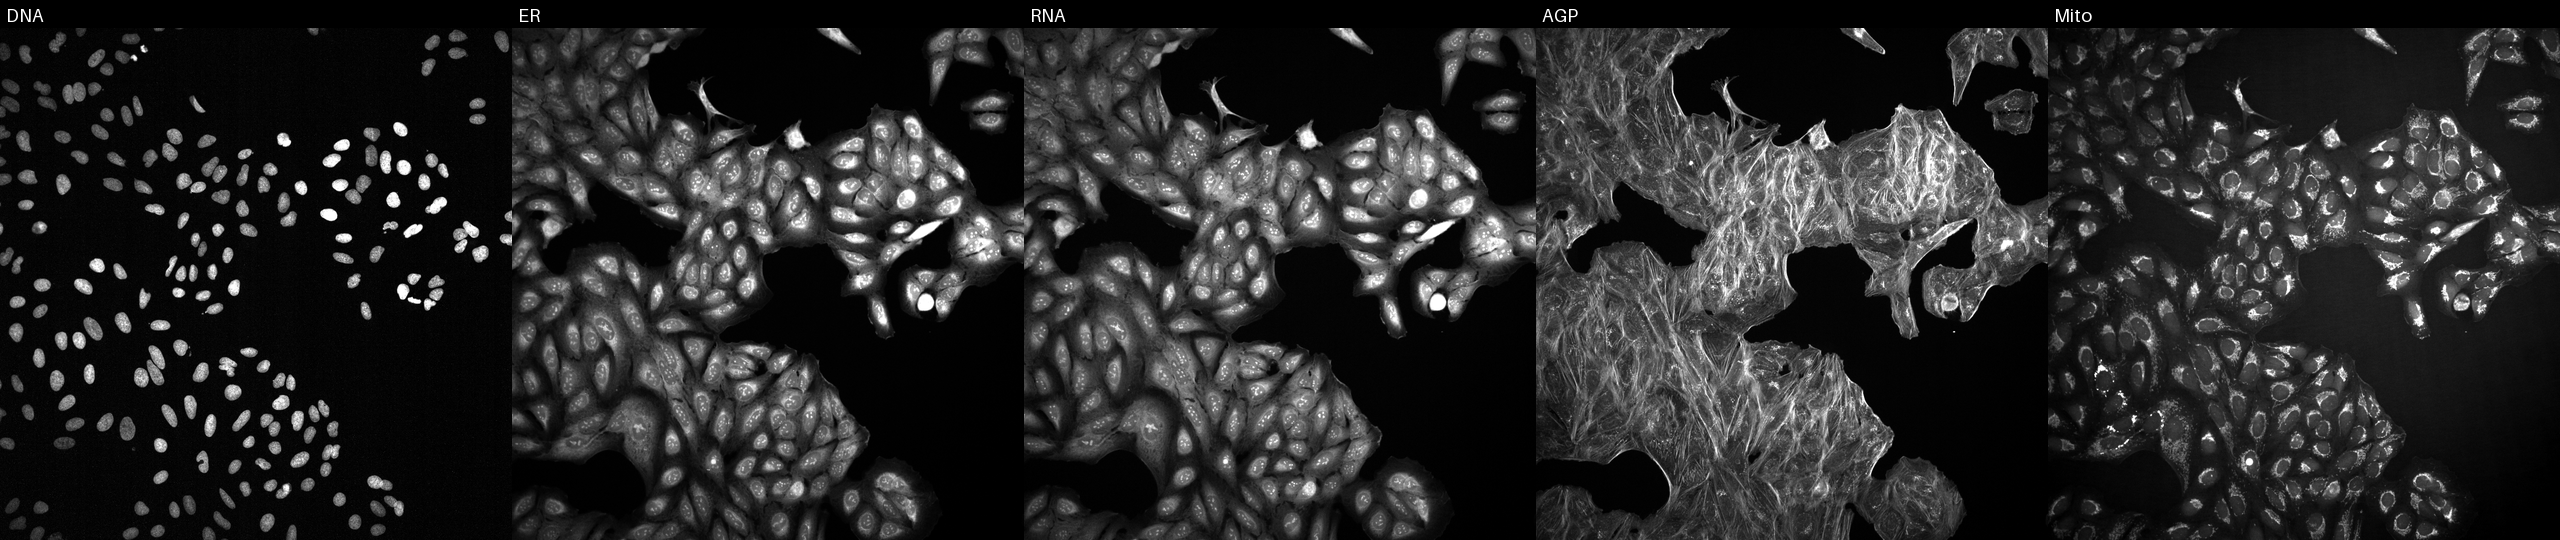
This image strip shows the five Cell Painting channels for a single field of U2OS cells perturbed with a small-molecule compound (JUMP id JCP2022_005628). Panels show, left to right, Hoechst 33342, concanavalin A, SYTO 14, phalloidin and WGA, MitoTracker.